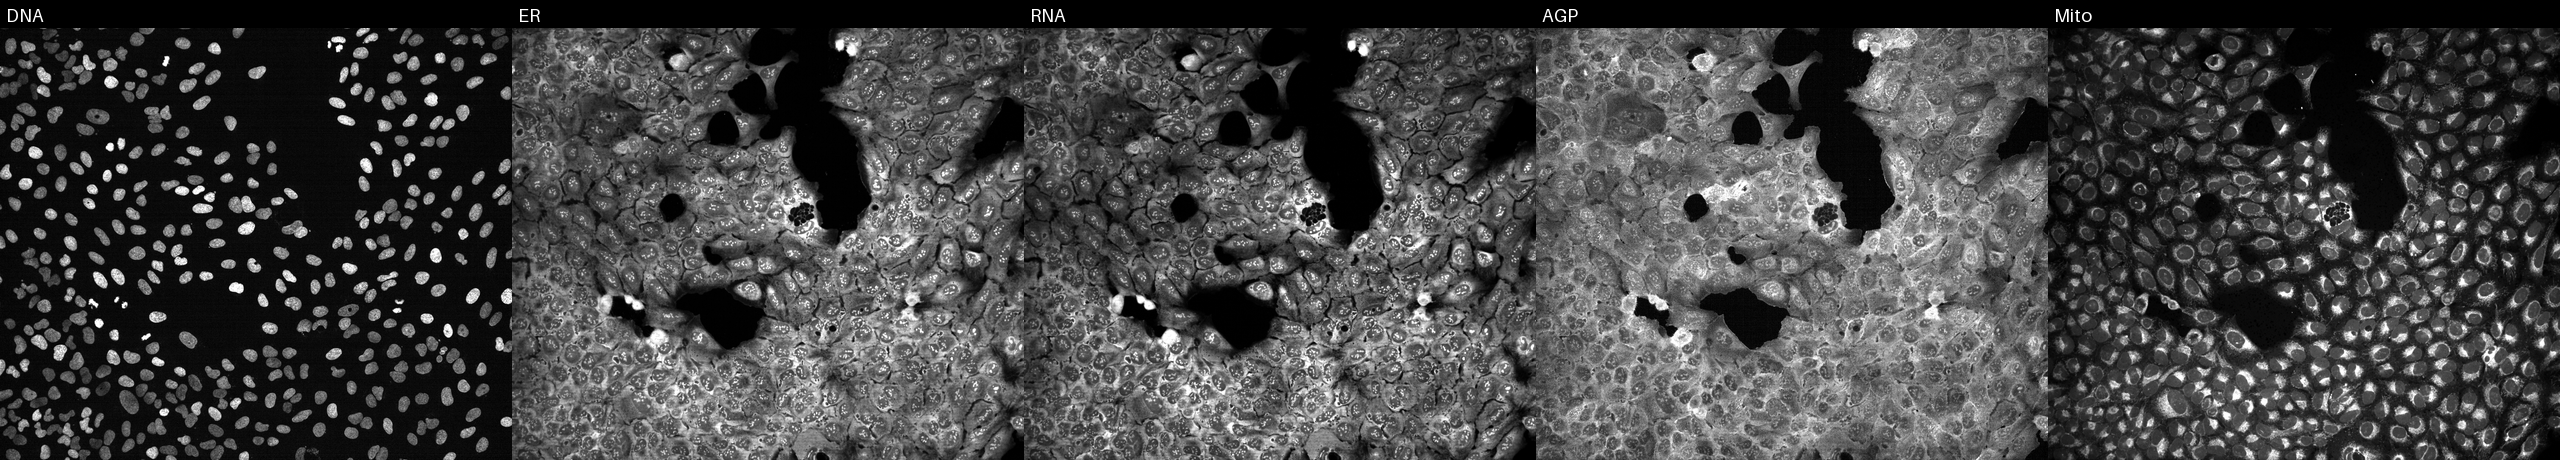
High-content fluorescence microscopy (Cell Painting). Cell line: U2OS. Perturbation: CRISPR-edited to disrupt SLC17A6. Panels show, left to right, Hoechst 33342, concanavalin A, SYTO 14, phalloidin and WGA, MitoTracker.